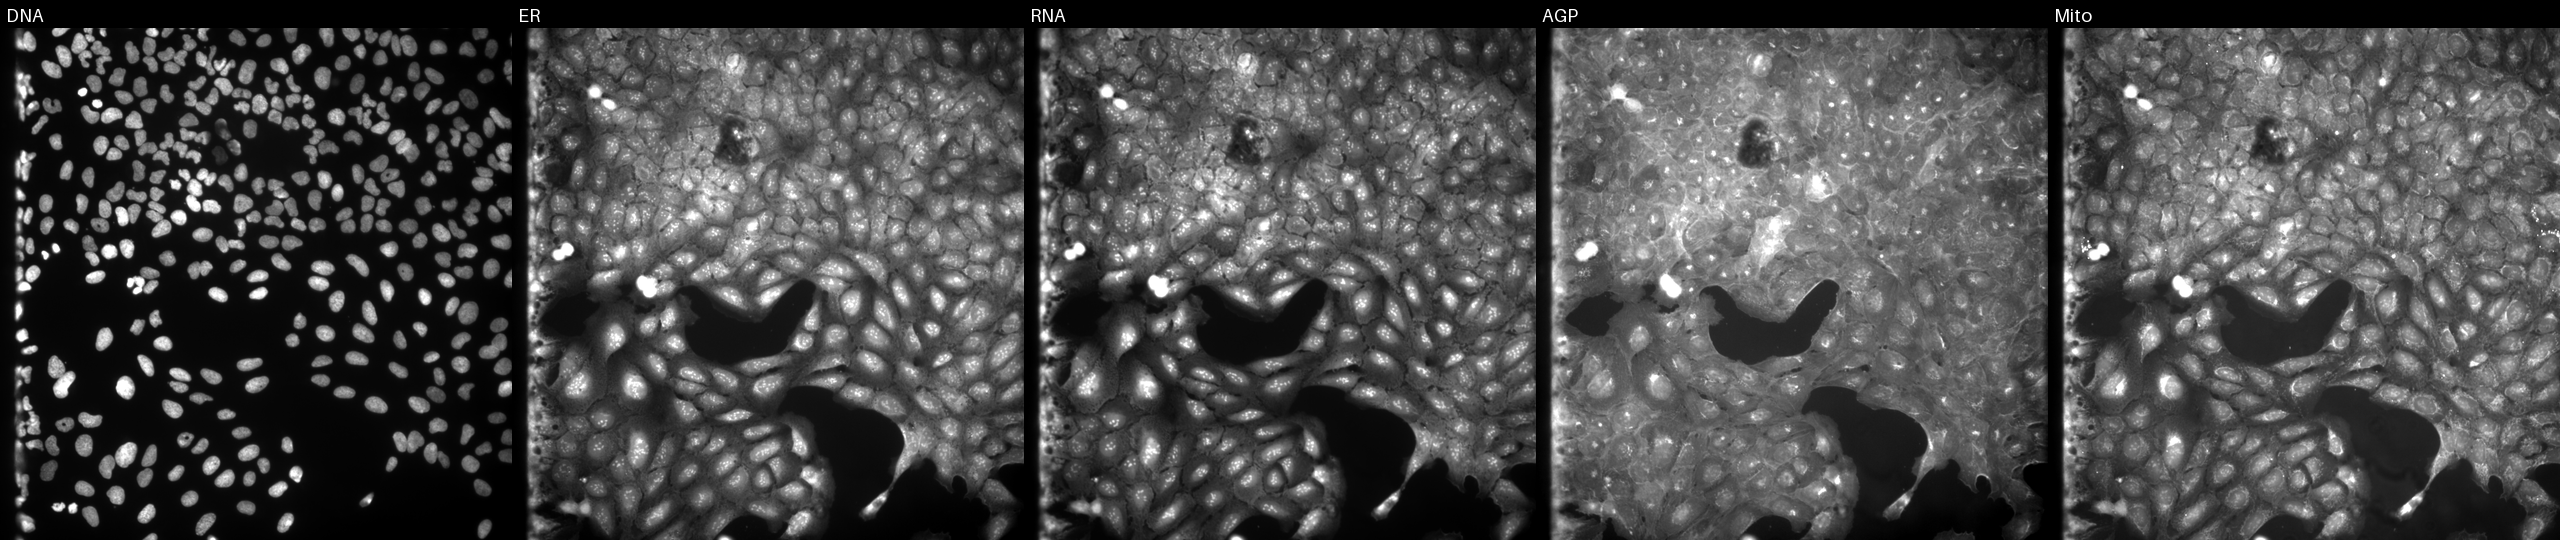
JUMP Cell Painting — COMPOUND plate. U2OS cells exposed to a small-molecule compound (InChIKey NXWAEGJPMHPOLT-UHFFFAOYSA-N) (JUMP id JCP2022_062068). Channels (left→right): Hoechst 33342, concanavalin A, SYTO 14, phalloidin and WGA, MitoTracker.